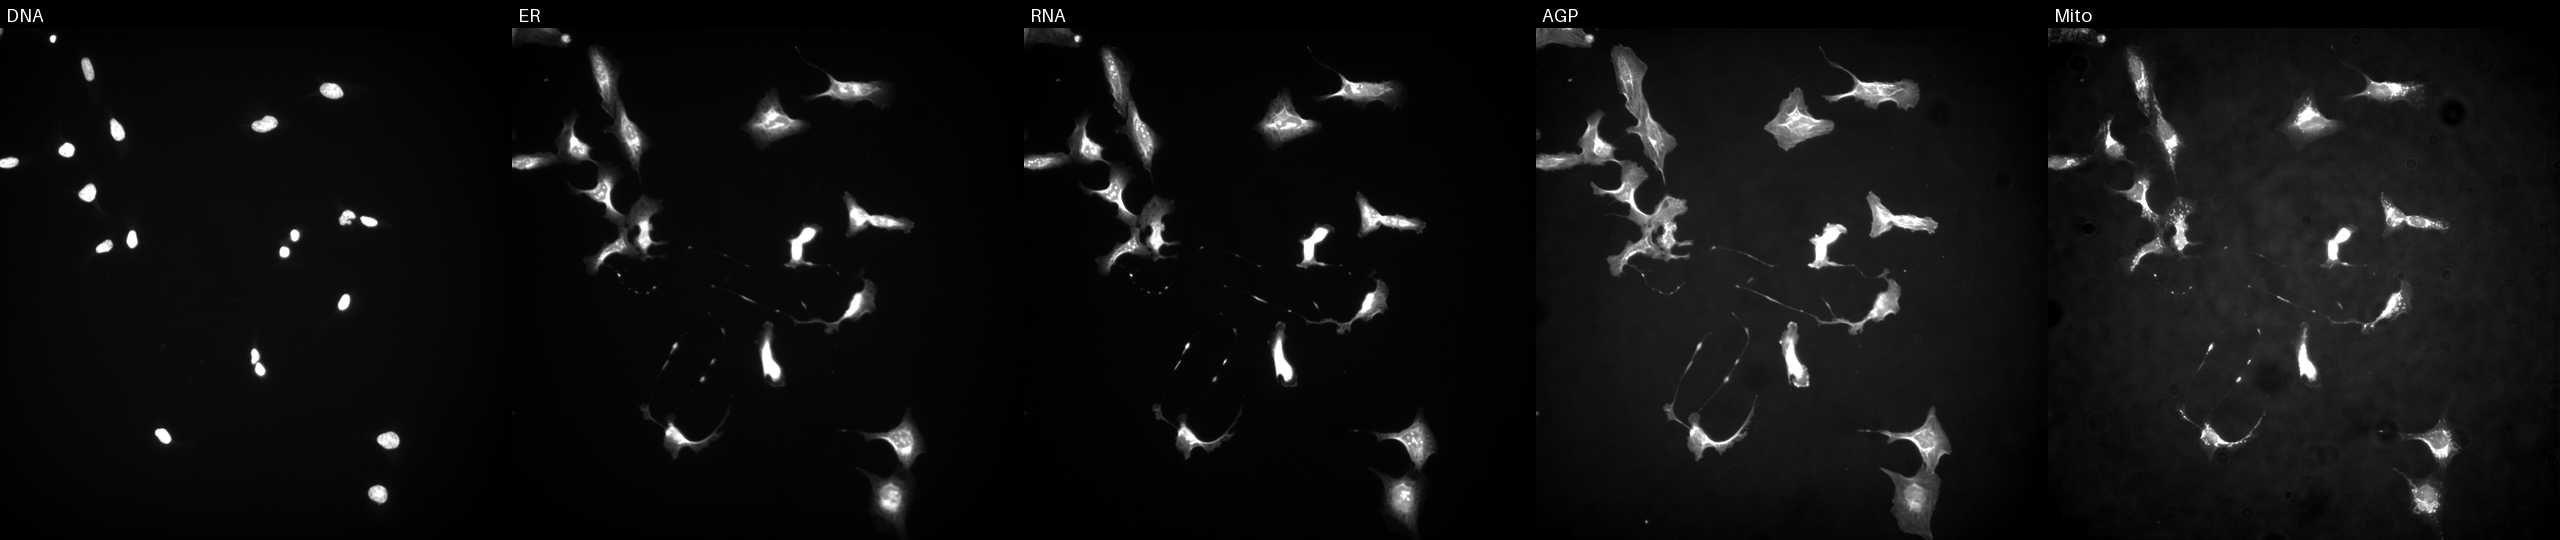
JUMP Cell Painting — ORF plate. U2OS cells overexpressing AKR1D1 via ORF transduction (JUMP id JCP2022_901482). Panels show, left to right, DNA, ER, RNA, AGP, and Mito. Source 4, plate BR00123509, well O08.